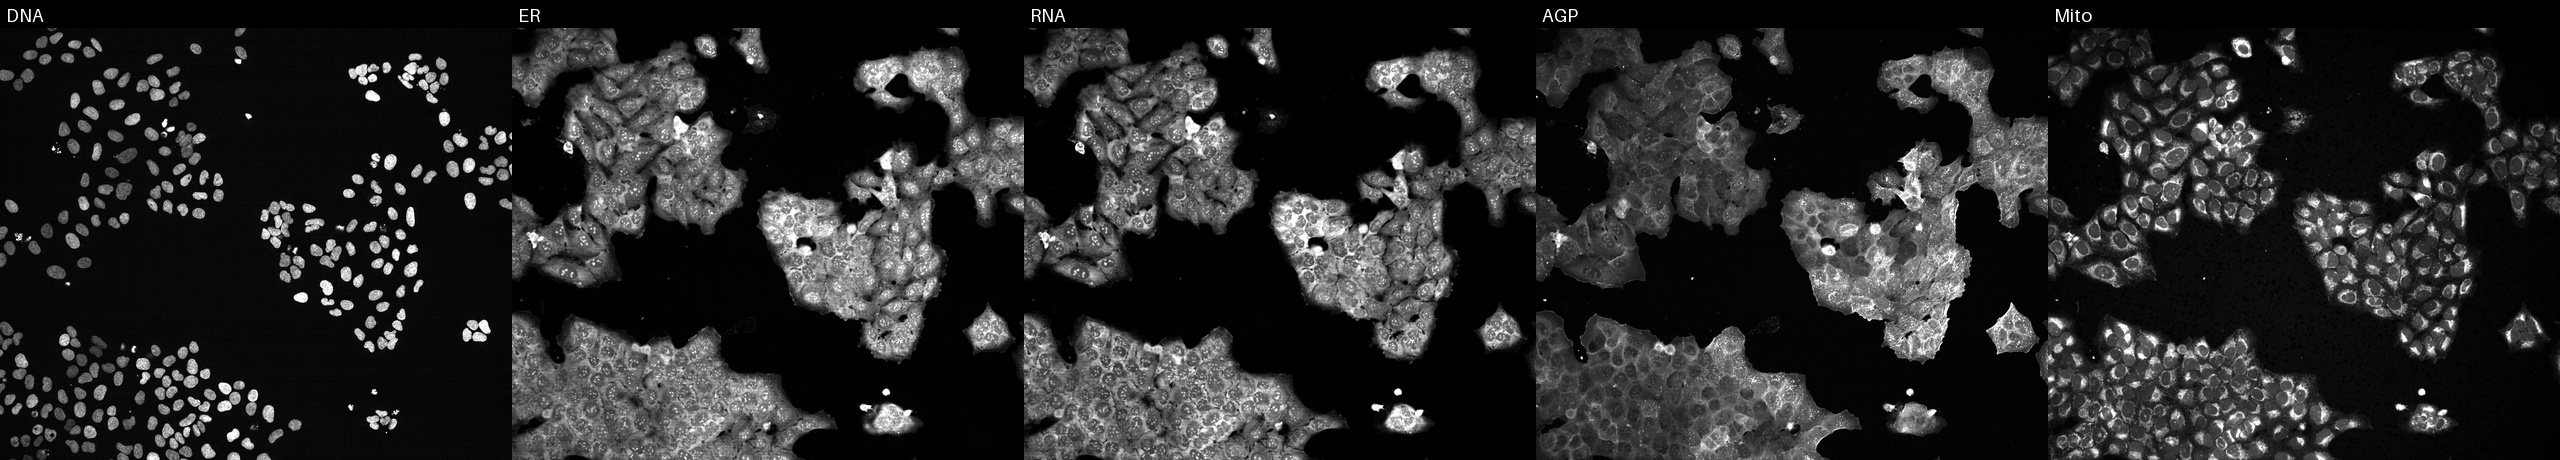
U2OS cells, Cell Painting assay, exposed to the positive-control compound NVS-PAK1-1. Panels show, left to right, DNA, ER, RNA, AGP, and Mito. Each panel is percentile-stretched 16-bit fluorescence.